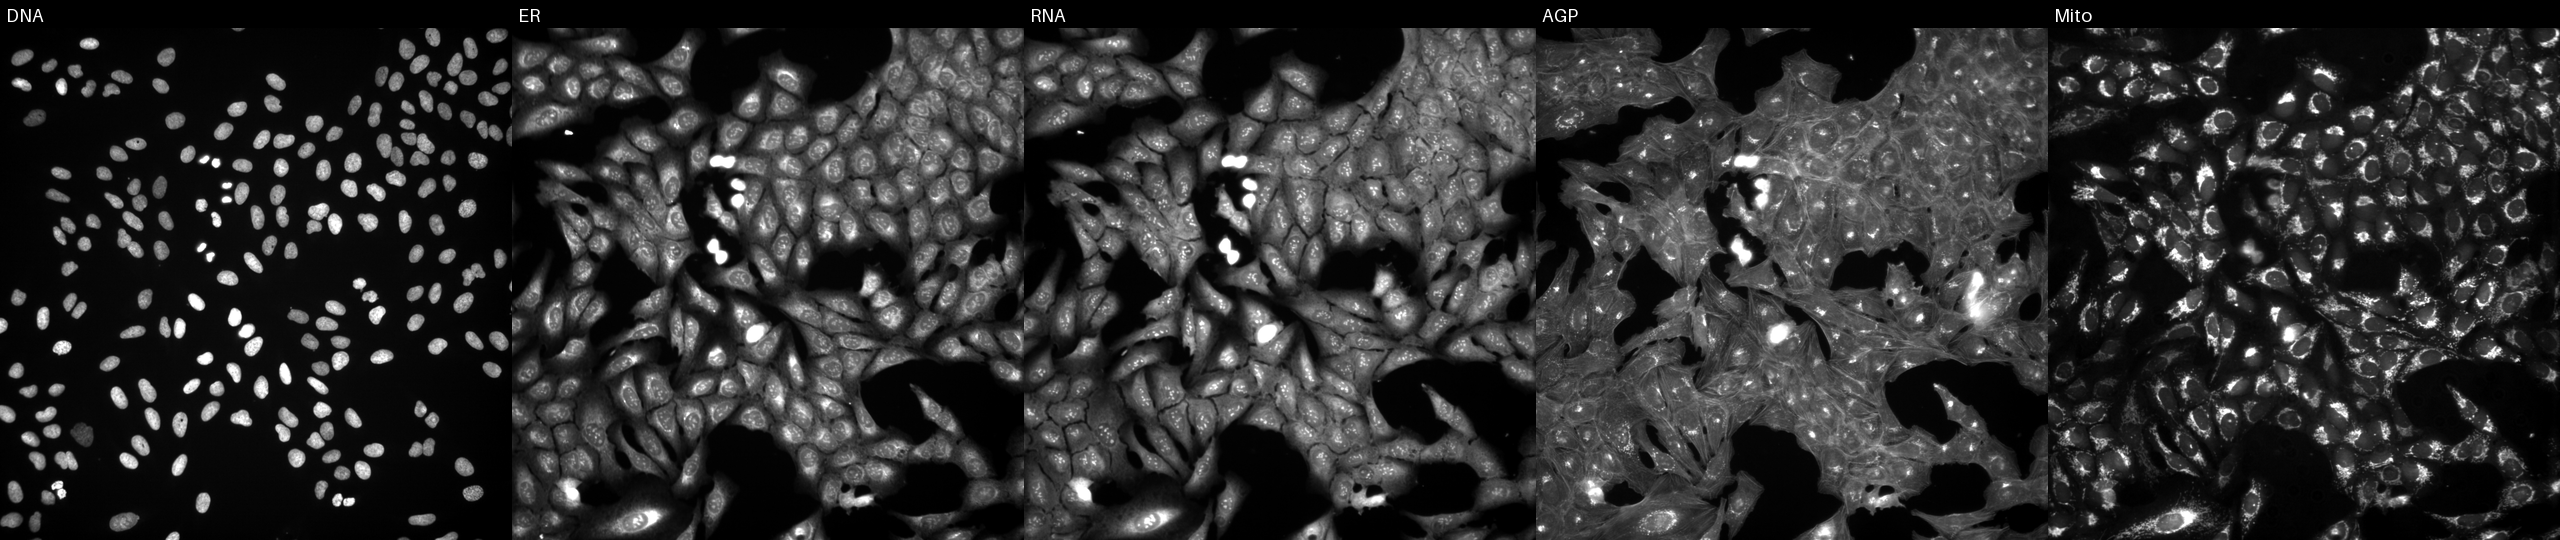
JUMP Cell Painting — COMPOUND plate. U2OS cells exposed to DMSO alone as a negative control. From left to right: DNA, ER, RNA, AGP, and Mito.